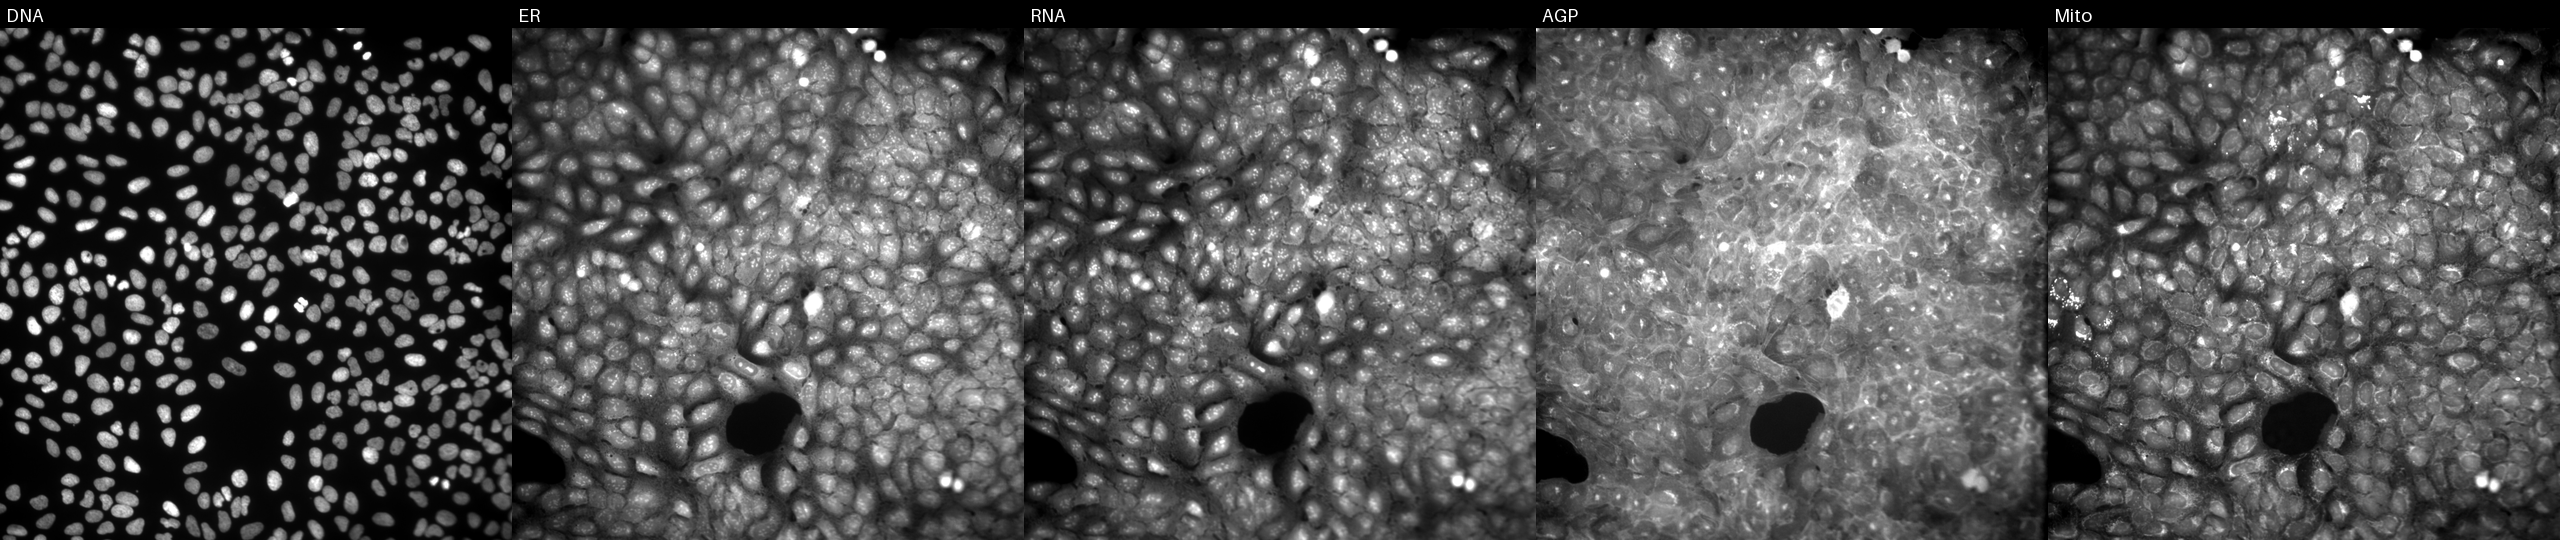
This image strip shows the five Cell Painting channels for a single field of U2OS cells exposed to a small-molecule compound (JUMP id JCP2022_035140). From left to right: DNA (nuclei); ER (endoplasmic reticulum); RNA (nucleoli and cytoplasmic RNA); AGP (actin cytoskeleton, Golgi, and plasma membrane); Mito (mitochondria). Source 9, plate GR00003381, well Z39.